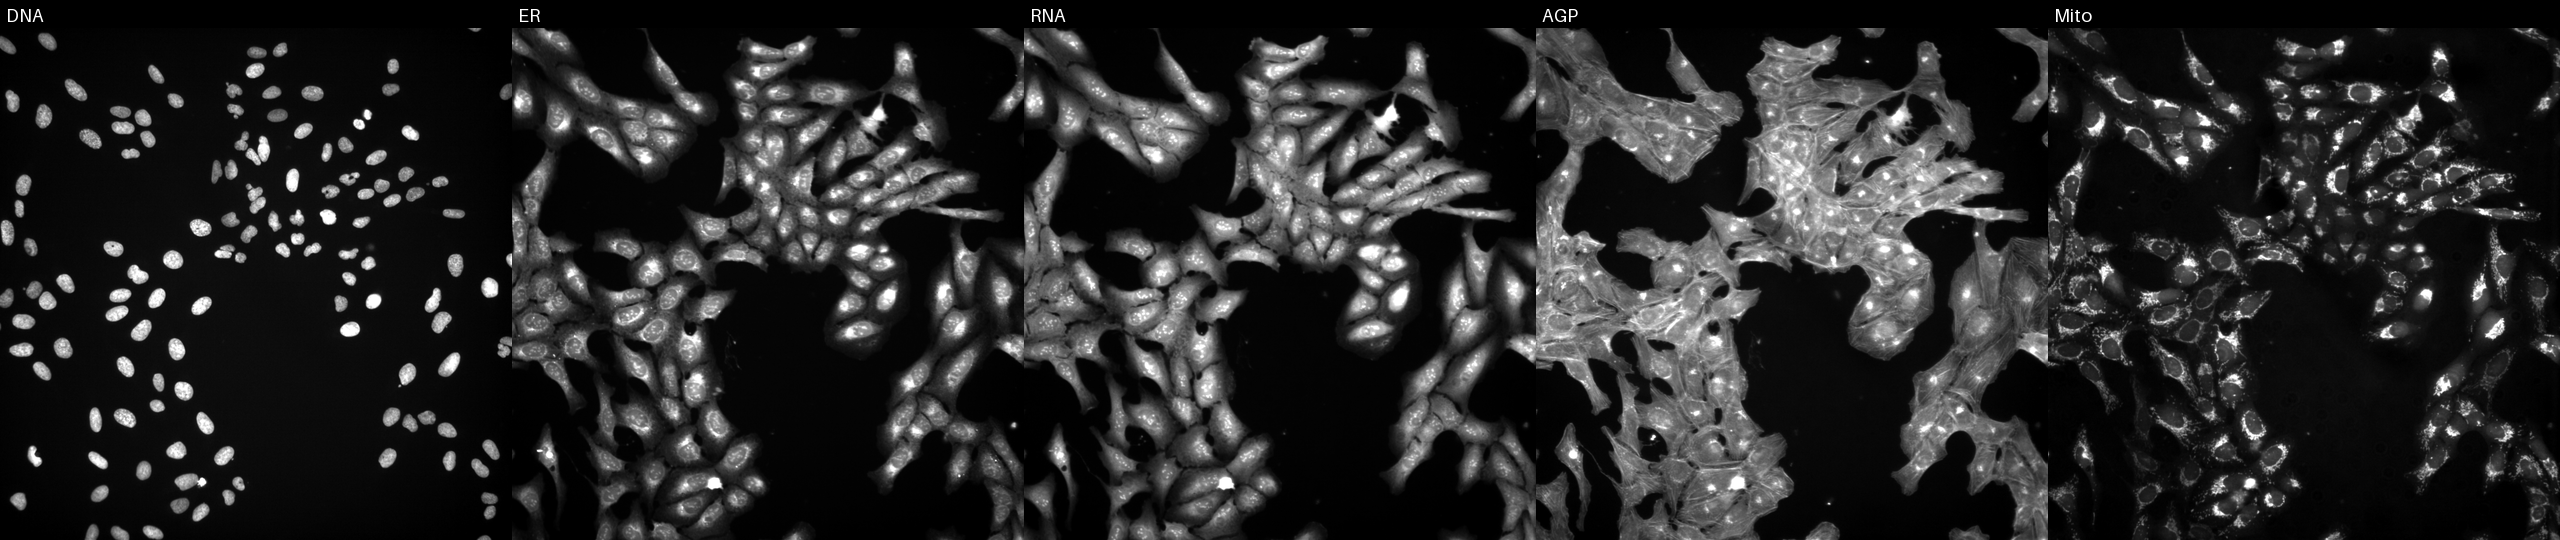
Five-channel Cell Painting image of U2OS cells exposed to DMSO alone as a negative control. Panels show, left to right, DNA (nuclei); ER (endoplasmic reticulum); RNA (nucleoli and cytoplasmic RNA); AGP (actin cytoskeleton, Golgi, and plasma membrane); Mito (mitochondria).